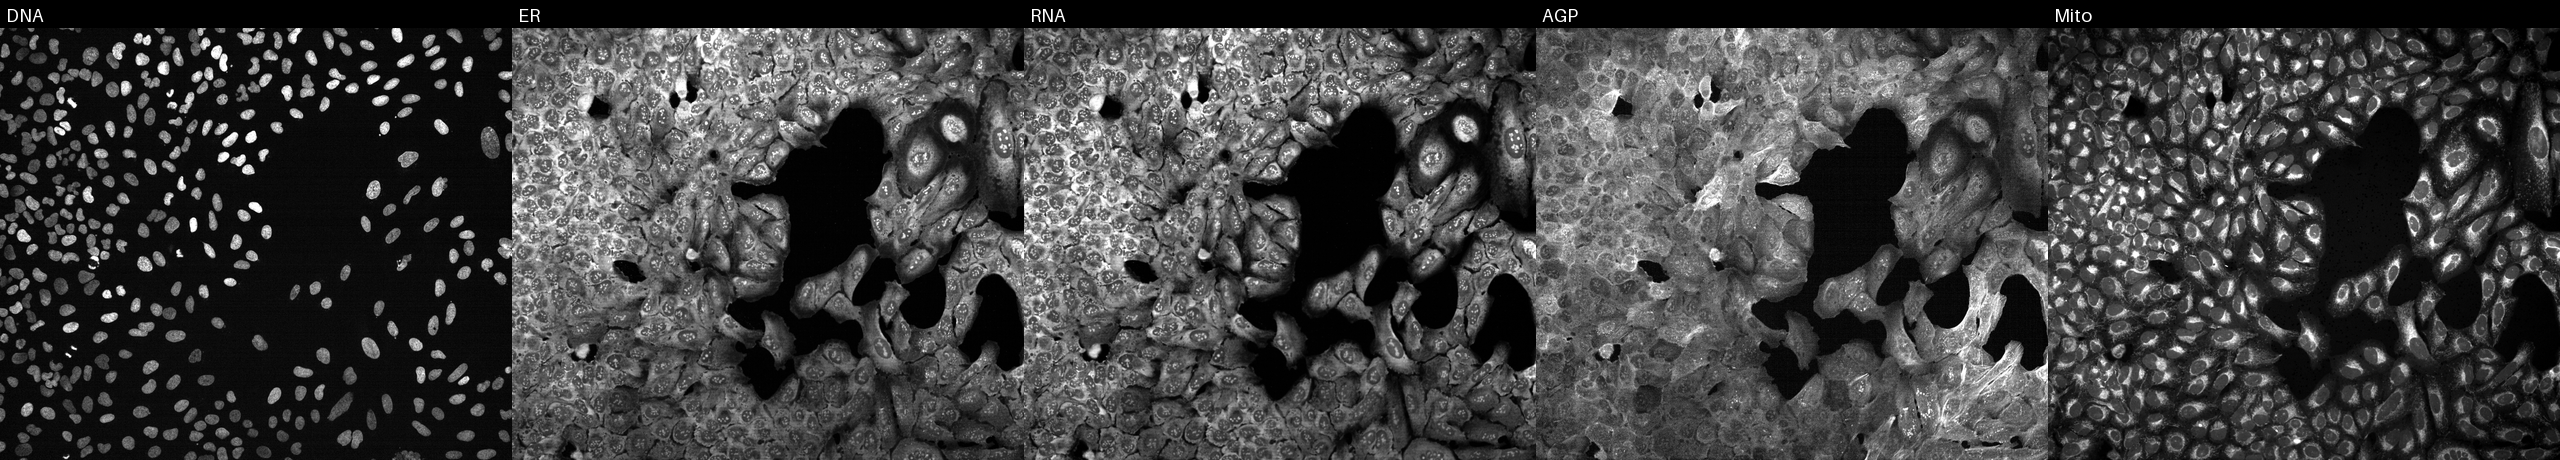
JUMP Cell Painting — CRISPR plate. U2OS cells with GALNT18 knocked out by CRISPR (JUMP id JCP2022_802593). From left to right: DNA, ER, RNA, AGP, and Mito.